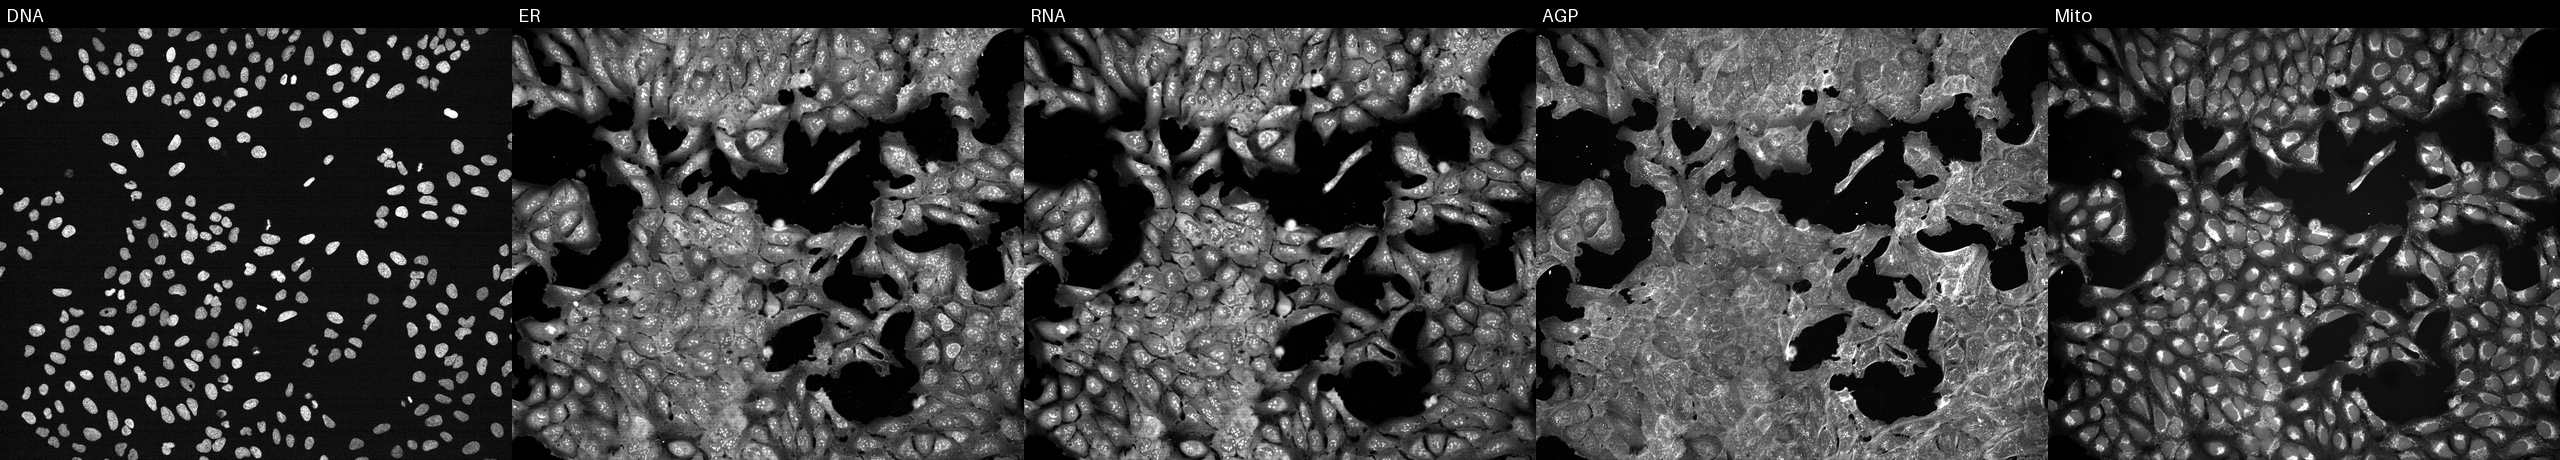
The five panels, left to right, show DNA, ER, RNA, AGP, and Mito. U2OS osteosarcoma cells exposed to a small-molecule compound. Cell Painting assay, JUMP-CP dataset. Source 7, plate CP3-SC1-25, well F15.